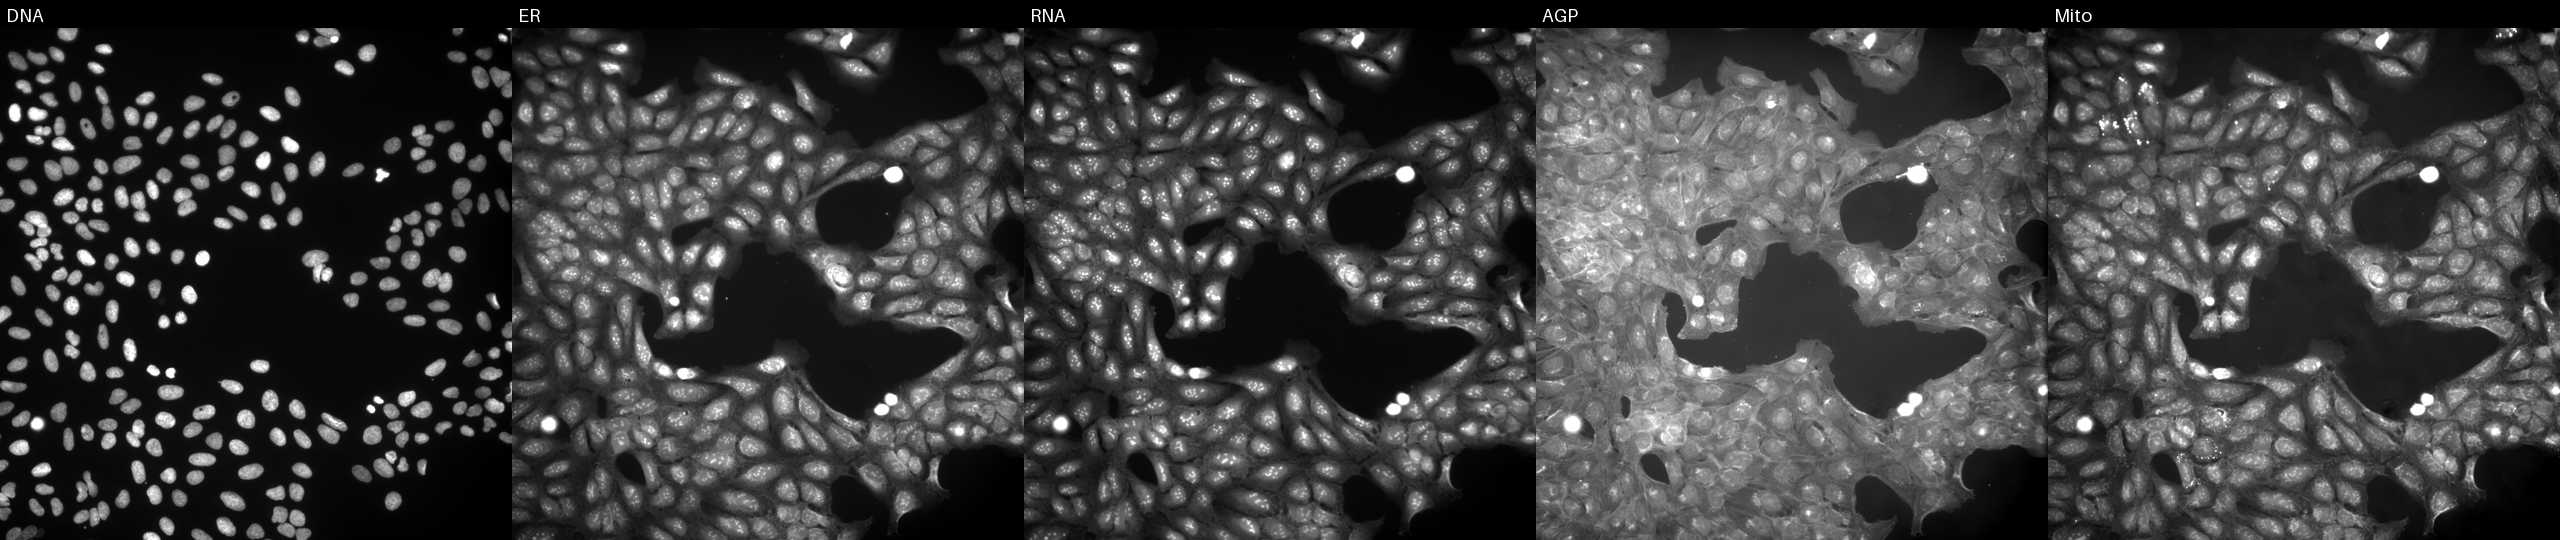
The five panels, left to right, show Hoechst 33342, concanavalin A, SYTO 14, phalloidin and WGA, MitoTracker. U2OS osteosarcoma cells perturbed with a small-molecule compound (InChIKey DRBLFYFYWKRWMI-UHFFFAOYSA-N). Cell Painting assay, JUMP-CP dataset. Source 9, plate GR00003382, well AF27.